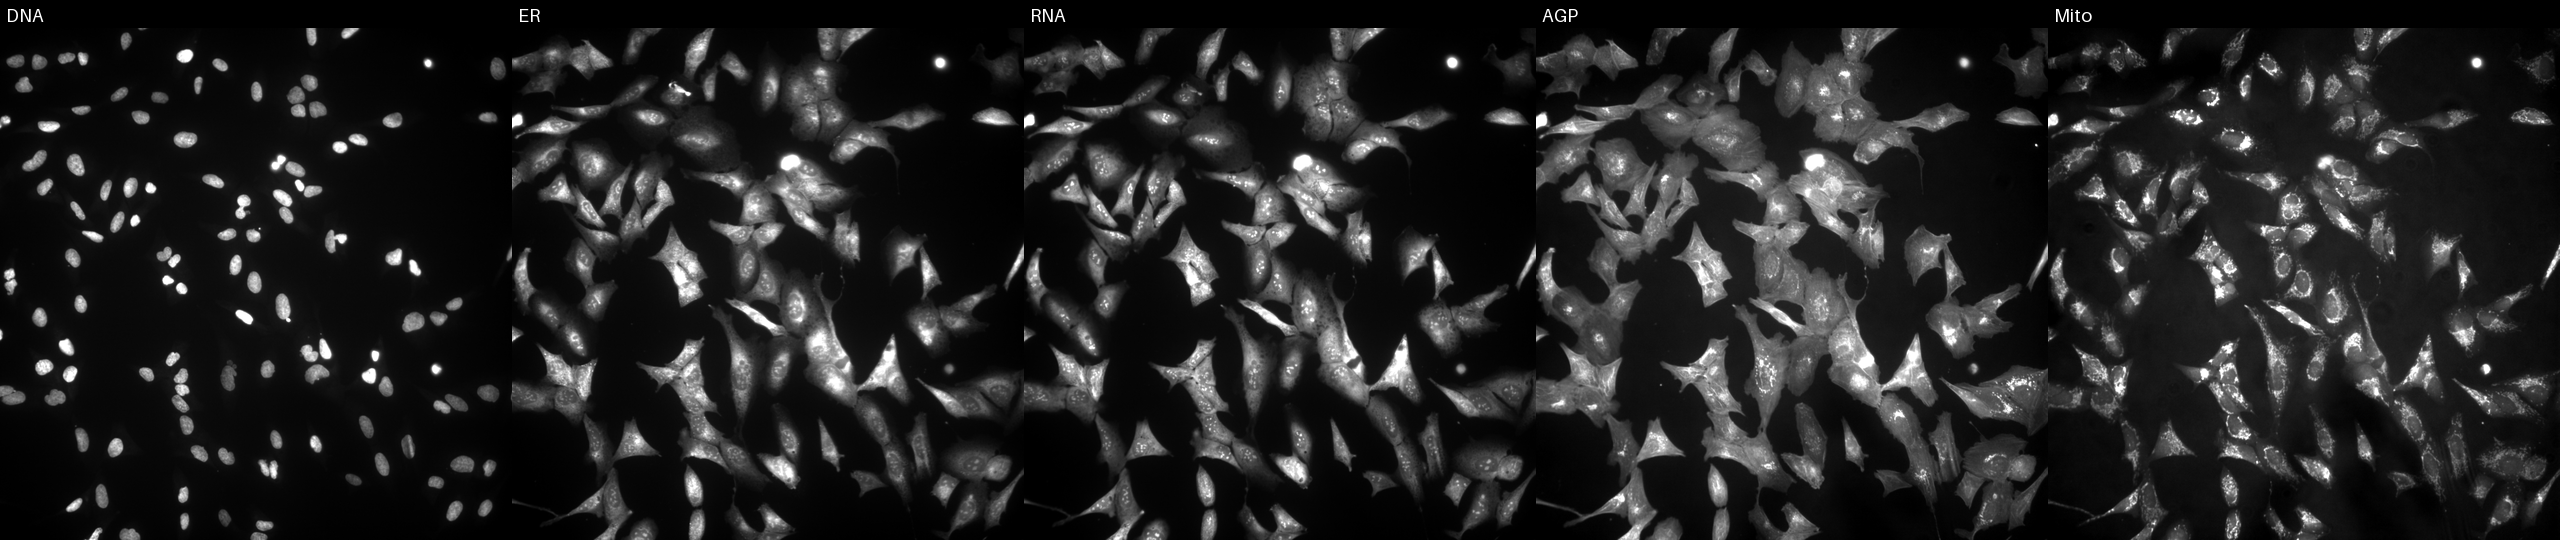
Panels show, left to right, DNA, ER, RNA, AGP, and Mito. U2OS osteosarcoma cells overexpressing SLC37A4 via ORF transduction. Cell Painting assay, JUMP-CP dataset.